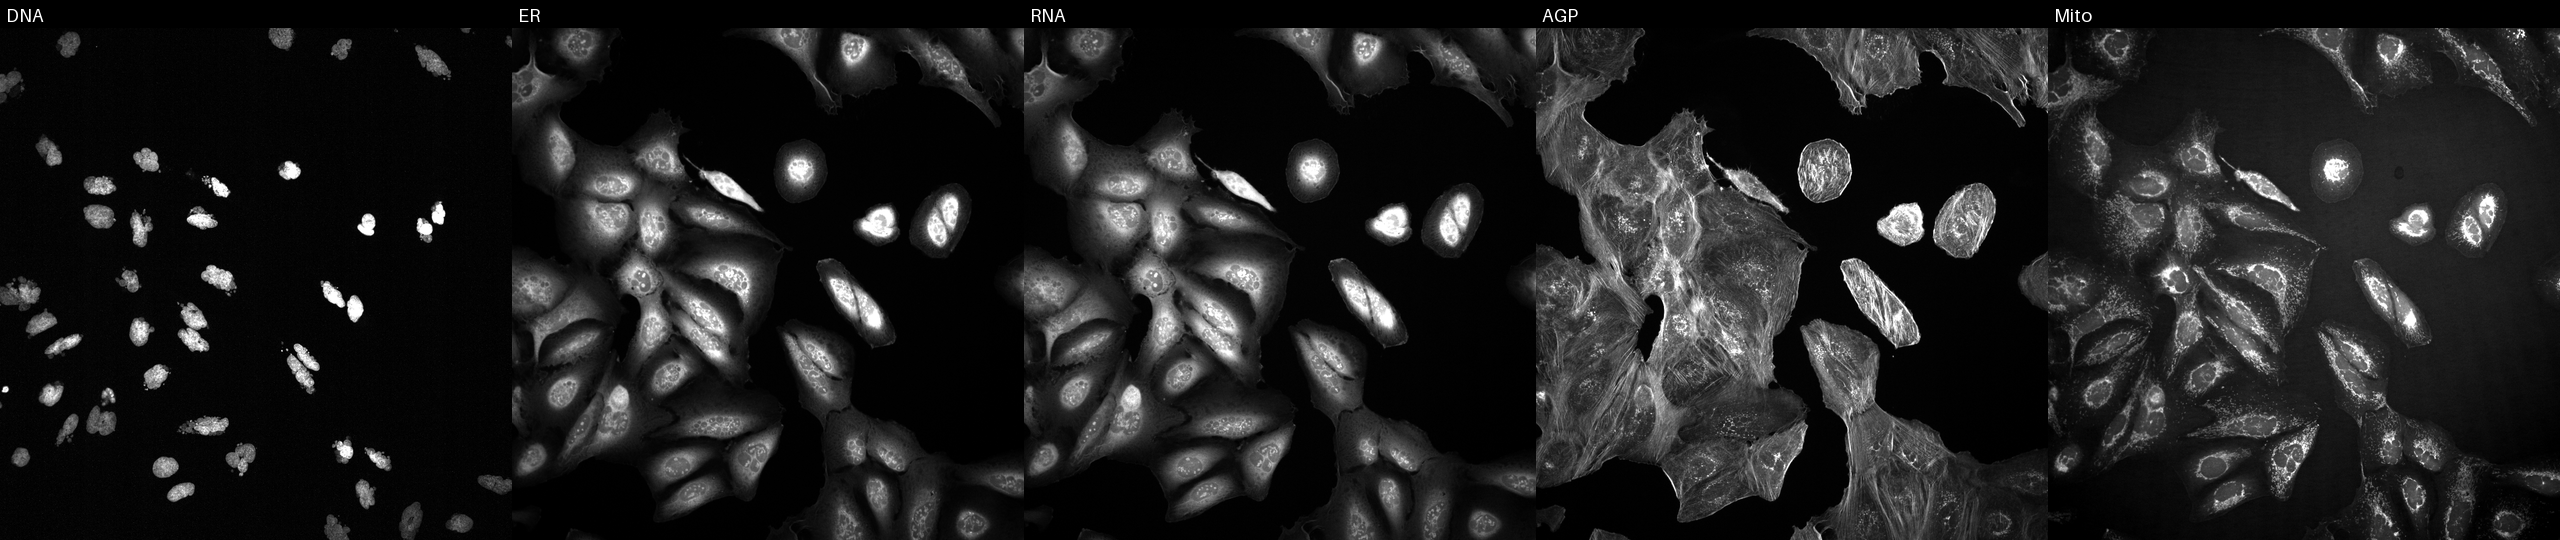
This image strip shows the five Cell Painting channels for a single field of U2OS cells treated with AMG900 (positive-control compound) (JUMP id JCP2022_037716). From left to right: Hoechst 33342, concanavalin A, SYTO 14, phalloidin and WGA, MitoTracker. Source 2, plate 1053601763, well F24.